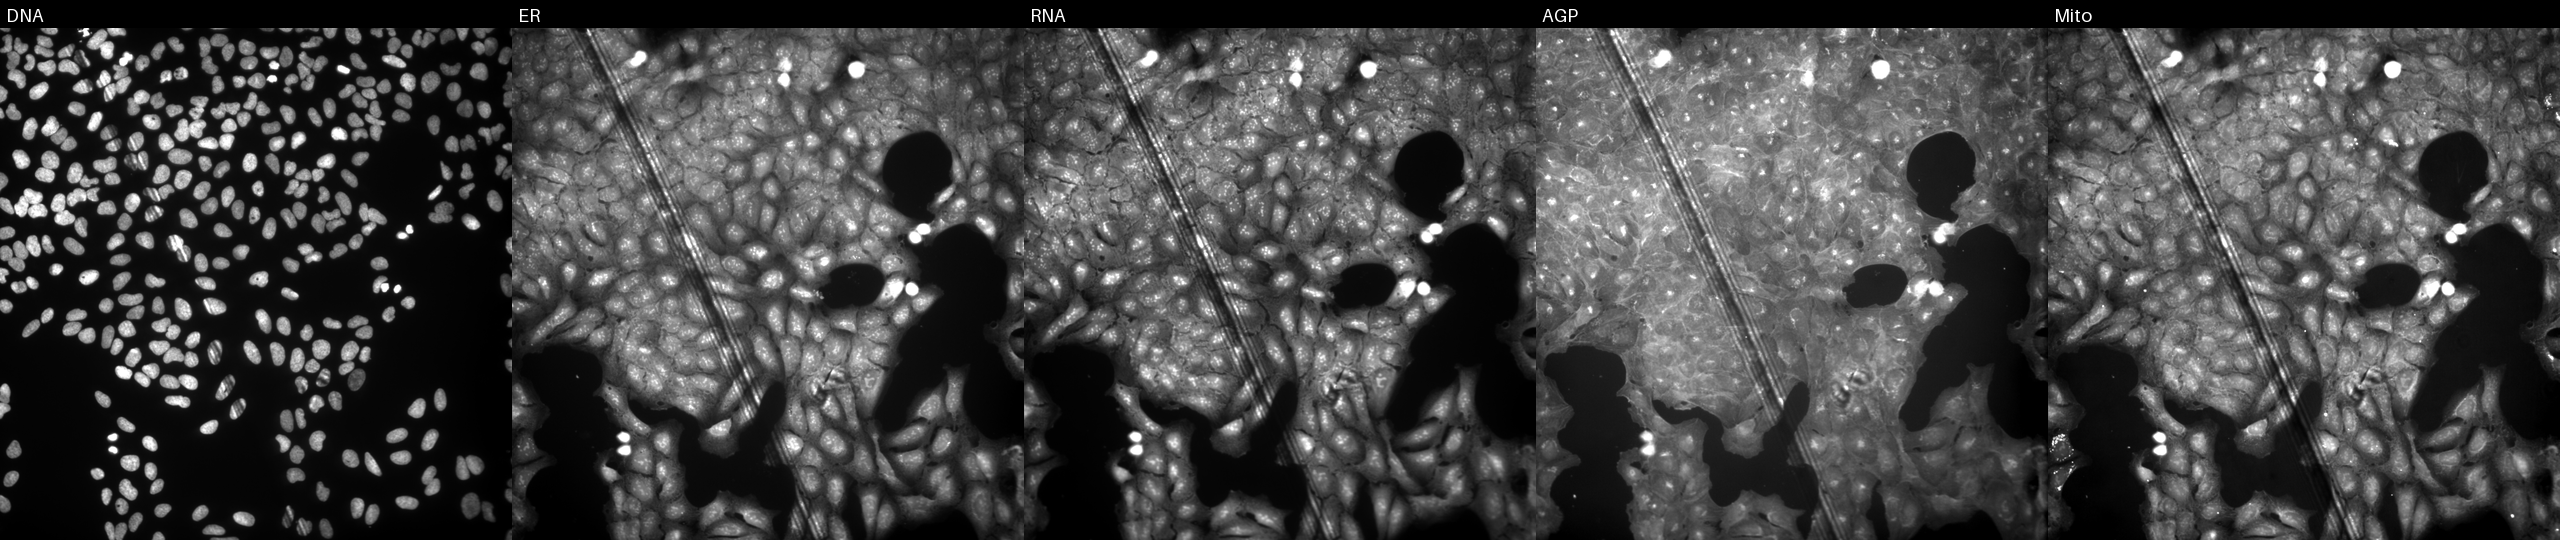
High-content fluorescence microscopy (Cell Painting). Cell line: U2OS. Perturbation: exposed to a small-molecule compound (InChIKey MKWPQGARVRCFKR-UHFFFAOYSA-N) (JUMP id JCP2022_054797). The five panels, left to right, show Hoechst 33342, concanavalin A, SYTO 14, phalloidin and WGA, MitoTracker.